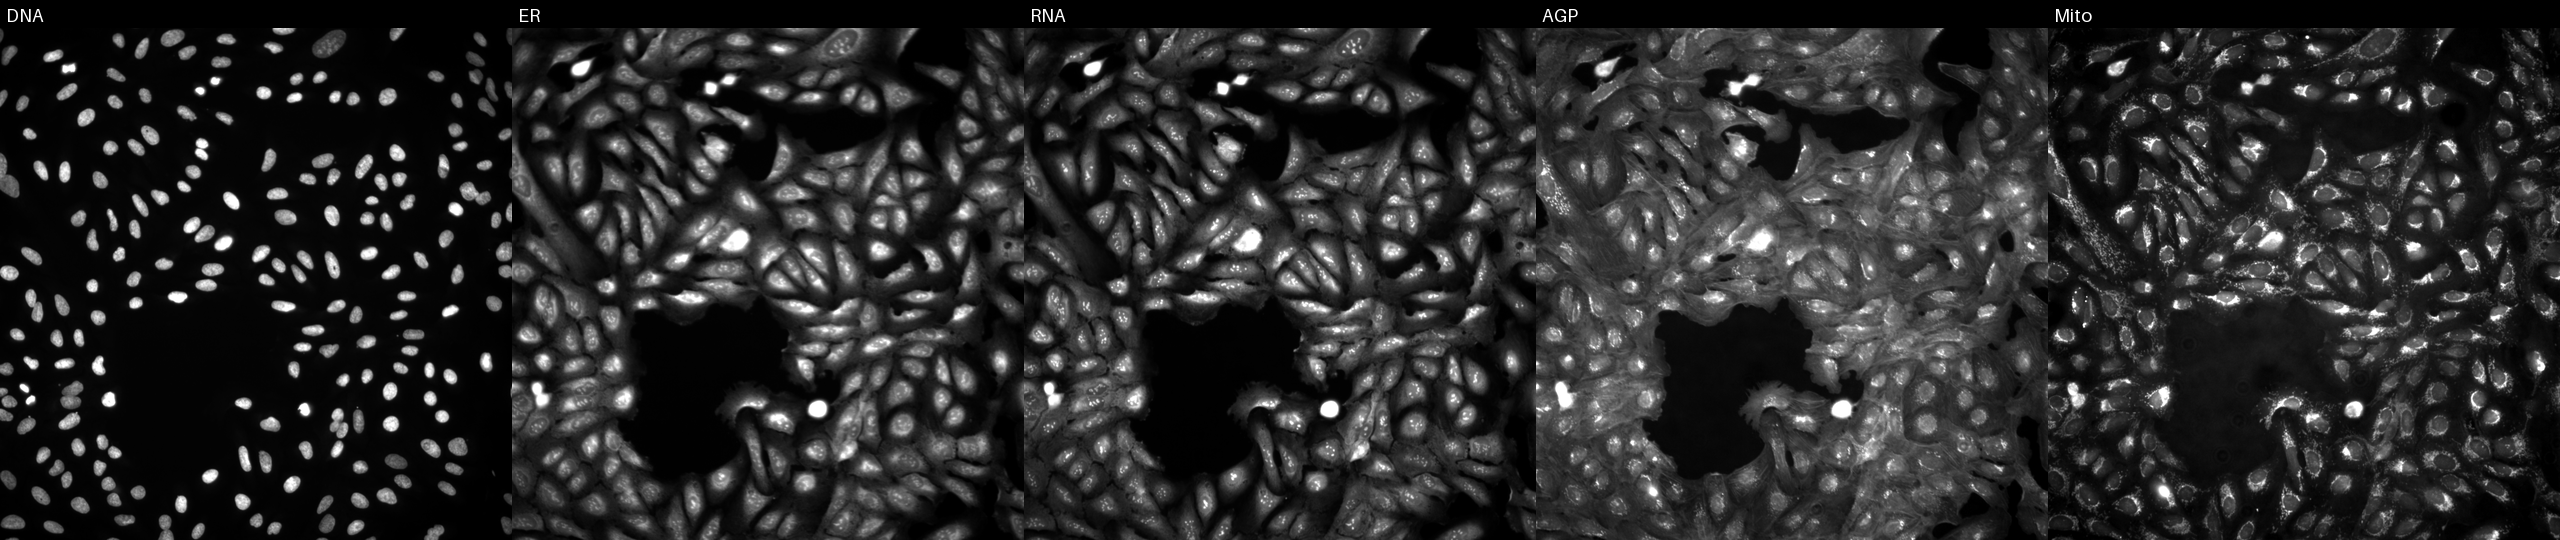
U2OS cells, Cell Painting assay, in an empty control well (no perturbation) (JUMP id JCP2022_999999). The five panels, left to right, show DNA, ER, RNA, AGP, and Mito. Each panel is percentile-stretched 16-bit fluorescence. Source 4, plate BR00124793, well F10.